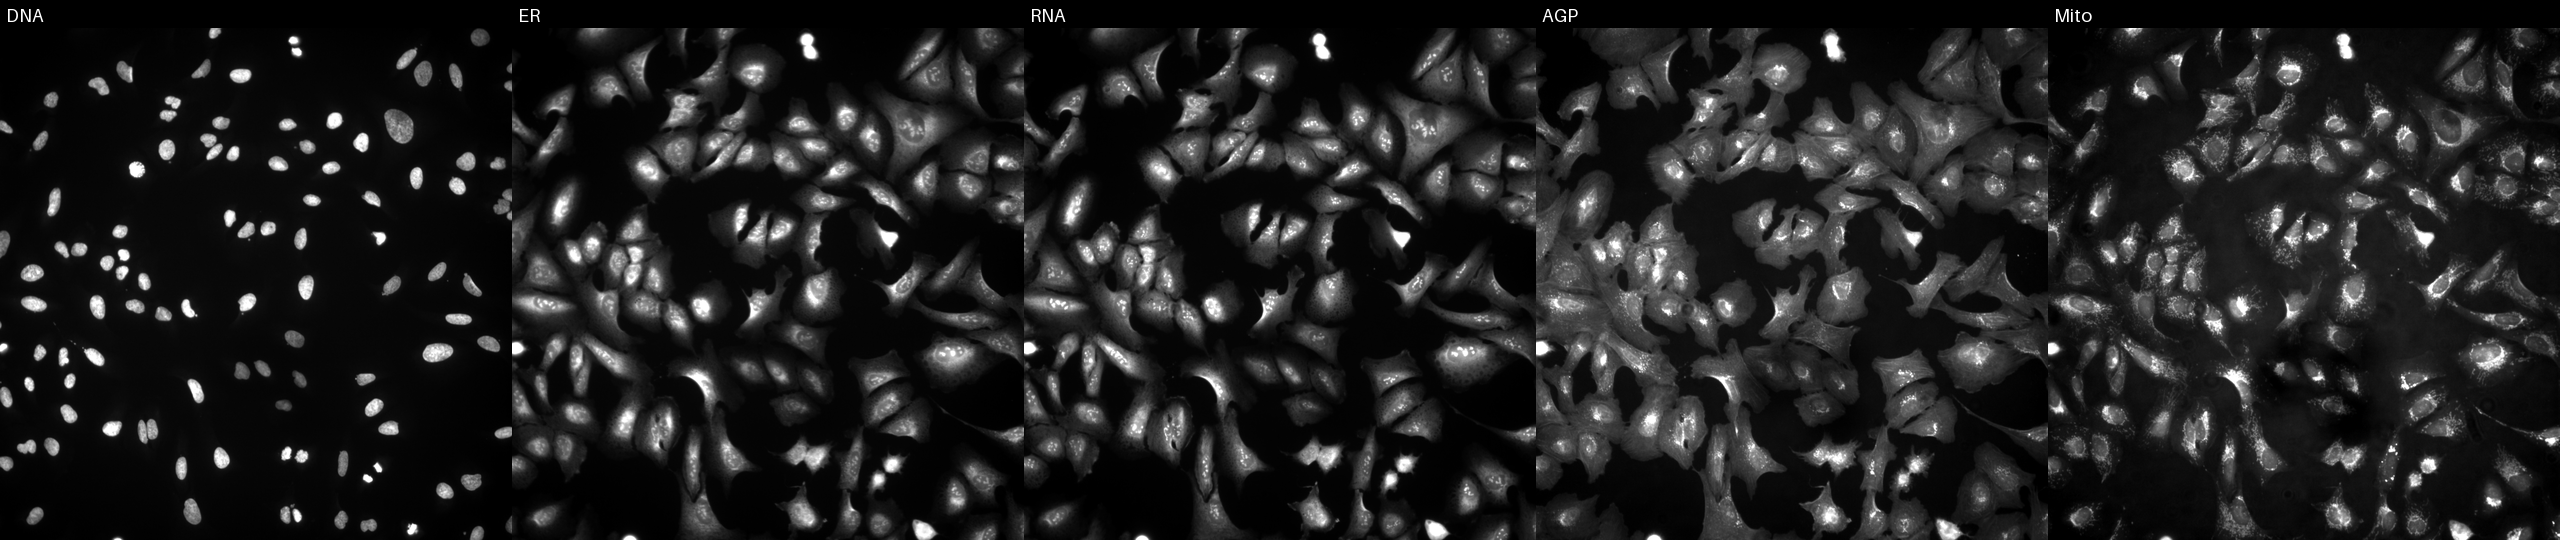
From left to right: DNA (nuclei); ER (endoplasmic reticulum); RNA (nucleoli and cytoplasmic RNA); AGP (actin cytoskeleton, Golgi, and plasma membrane); Mito (mitochondria). U2OS osteosarcoma cells with KRTAP12-4 overexpressed (ORF). Cell Painting assay, JUMP-CP dataset.